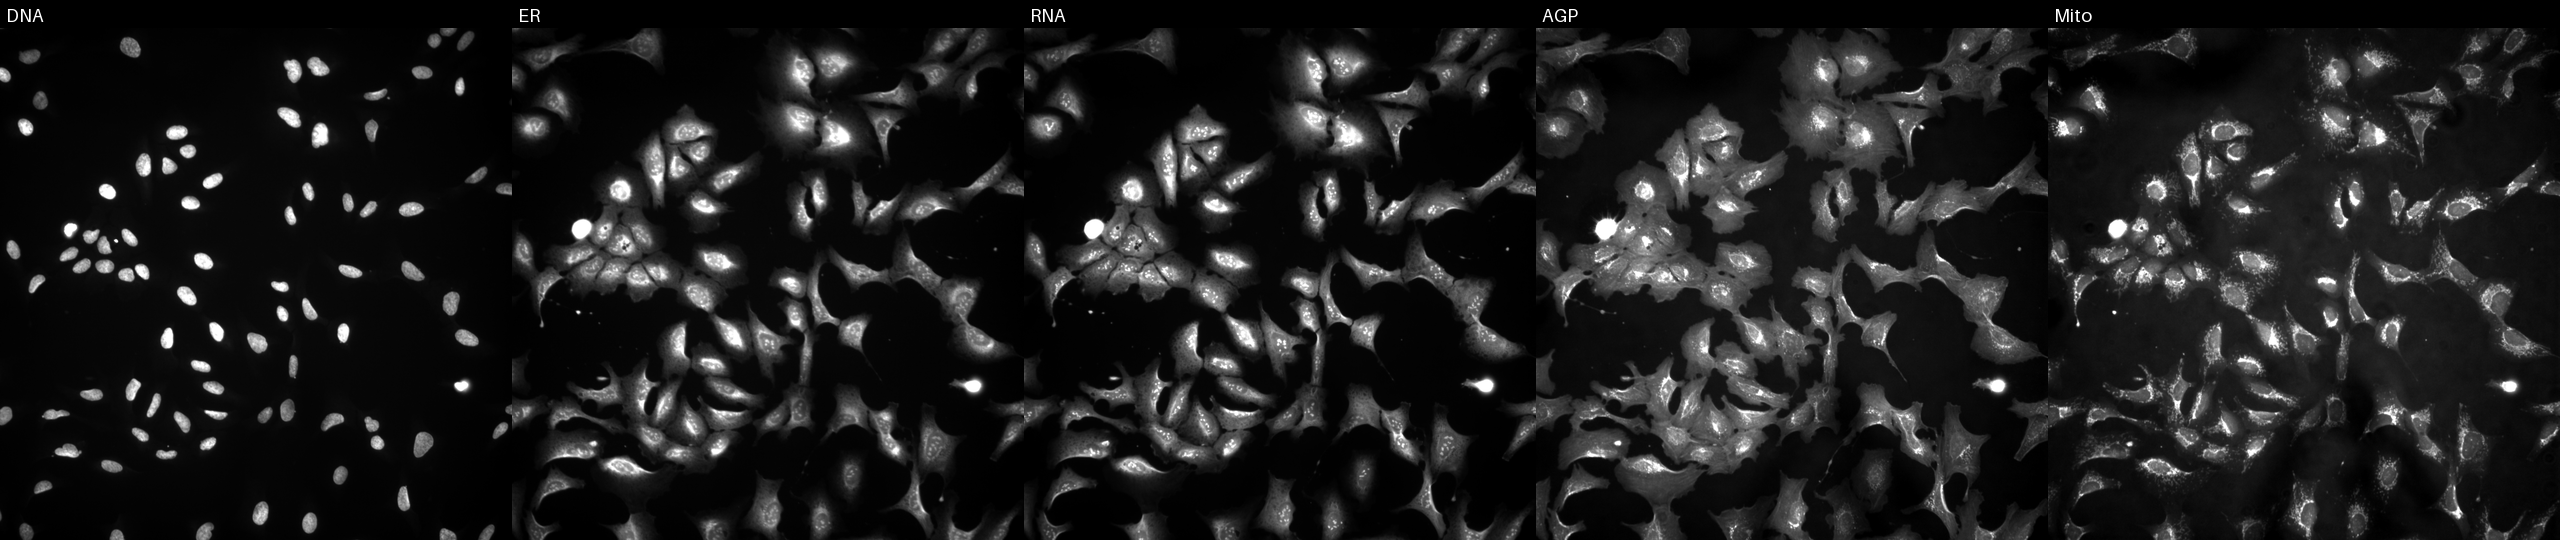
This image strip shows the five Cell Painting channels for a single field of U2OS cells overexpressing LGI1 via ORF transduction. The five panels, left to right, show DNA (nuclei); ER (endoplasmic reticulum); RNA (nucleoli and cytoplasmic RNA); AGP (actin cytoskeleton, Golgi, and plasma membrane); Mito (mitochondria).